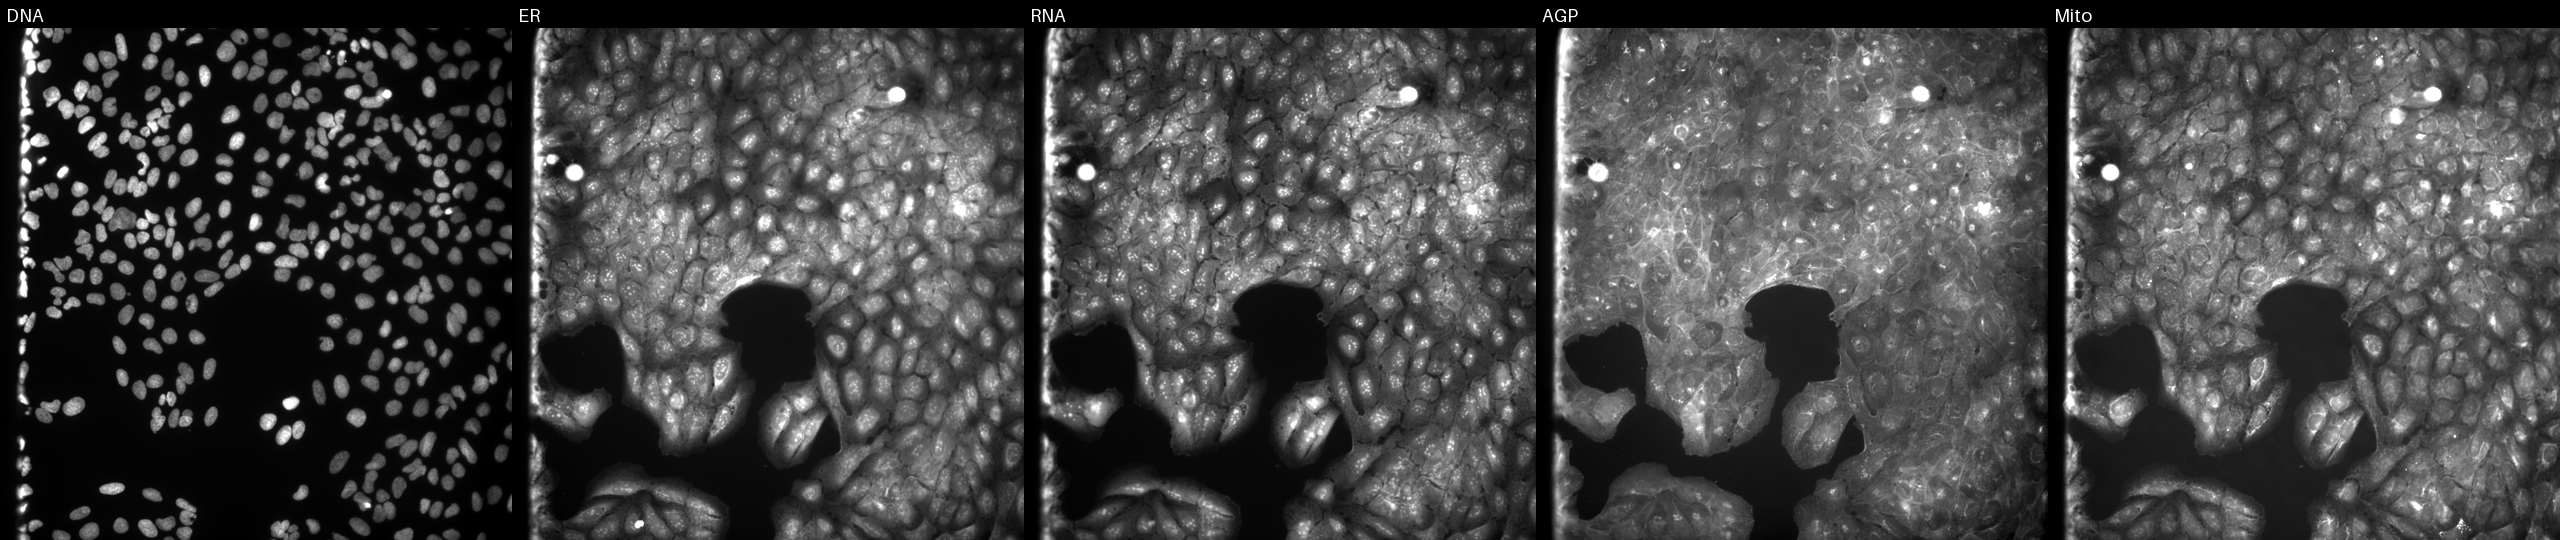
Five-channel Cell Painting image of U2OS cells exposed to a small-molecule compound (InChIKey YXFXZHPDXNBWBS-UHFFFAOYSA-N). Panels show, left to right, DNA (nuclei); ER (endoplasmic reticulum); RNA (nucleoli and cytoplasmic RNA); AGP (actin cytoskeleton, Golgi, and plasma membrane); Mito (mitochondria). Source 9, plate GR00003382, well L08.